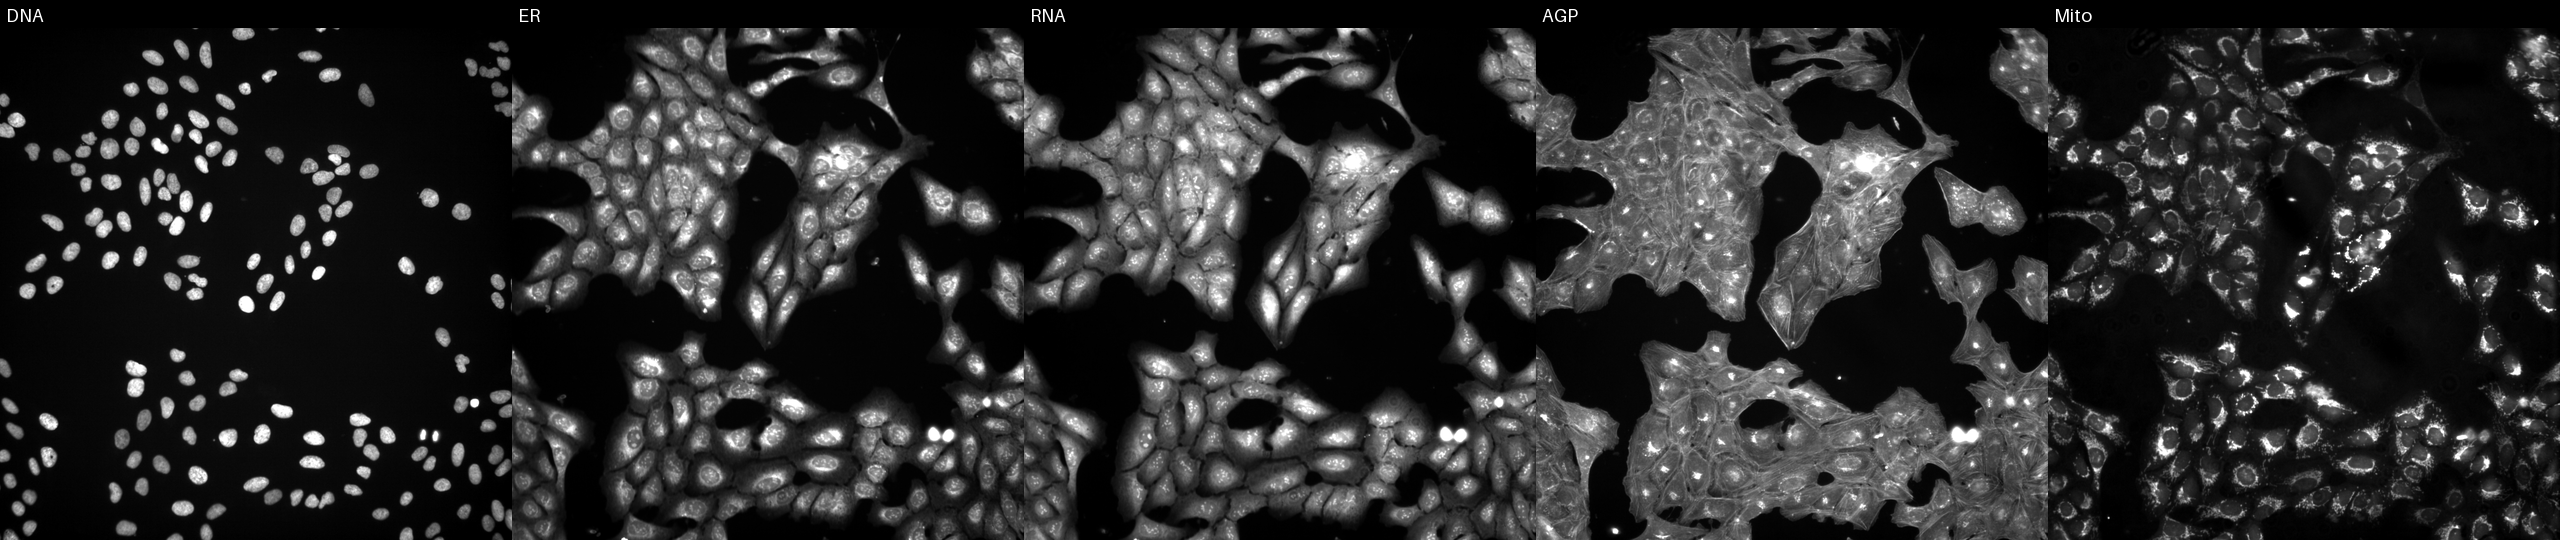
High-content fluorescence microscopy (Cell Painting). Cell line: U2OS. Perturbation: perturbed with a small-molecule compound (JUMP id JCP2022_090884). The five panels, left to right, show Hoechst 33342, concanavalin A, SYTO 14, phalloidin and WGA, MitoTracker.